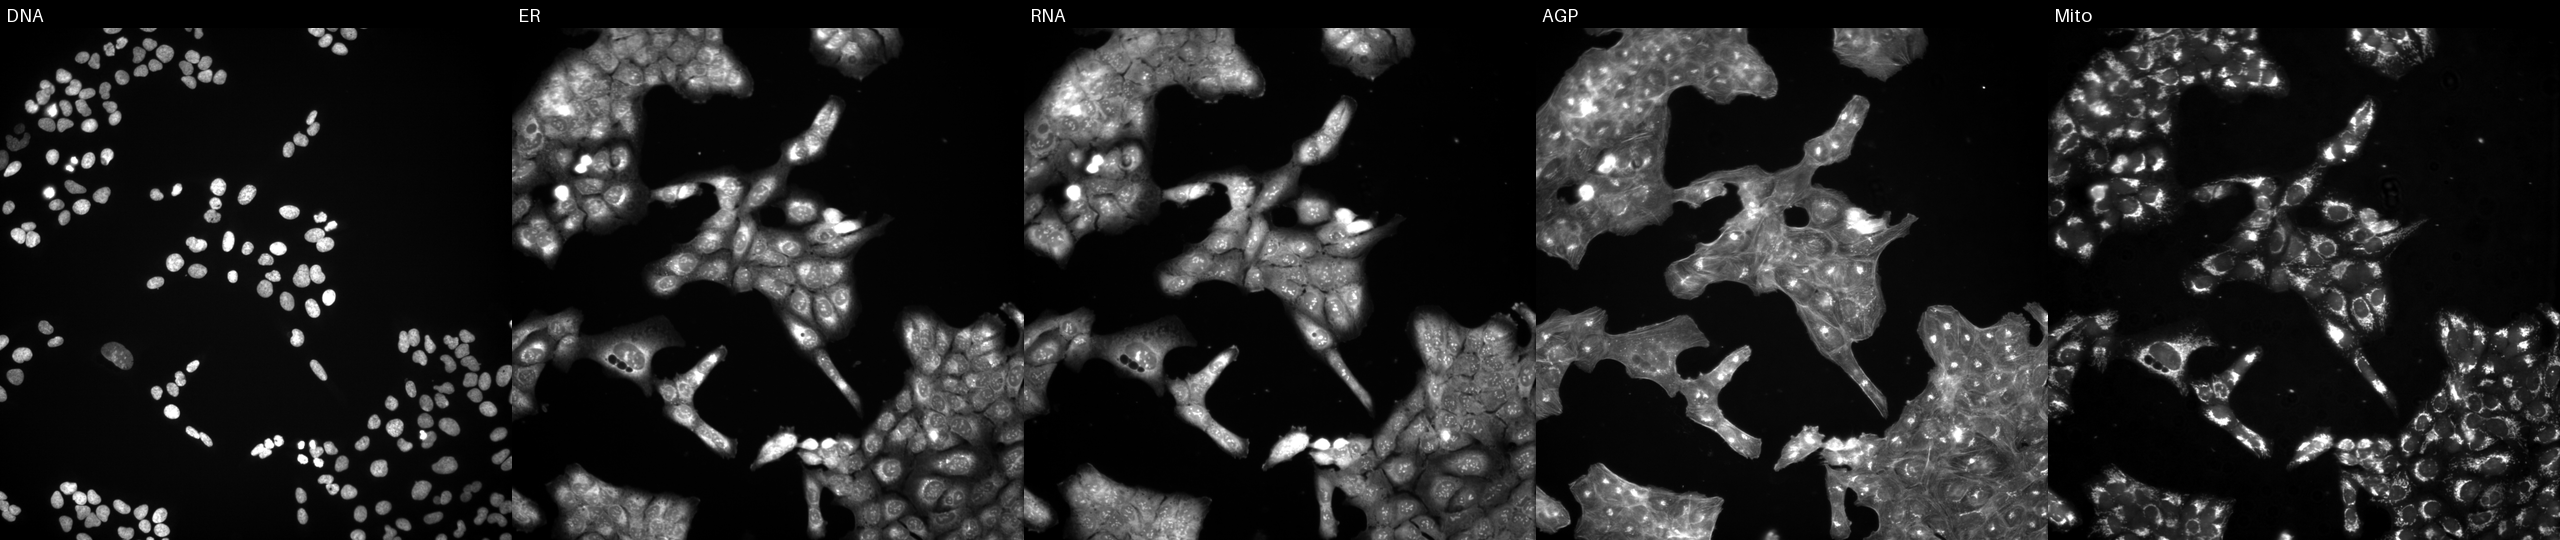
JUMP Cell Painting — COMPOUND plate. U2OS cells exposed to a small-molecule compound (InChIKey XMXGZTNFEREQAC-UHFFFAOYSA-N) (JUMP id JCP2022_104654). The five panels, left to right, show Hoechst 33342, concanavalin A, SYTO 14, phalloidin and WGA, MitoTracker. Source 3, plate BR5867a3, well D09.